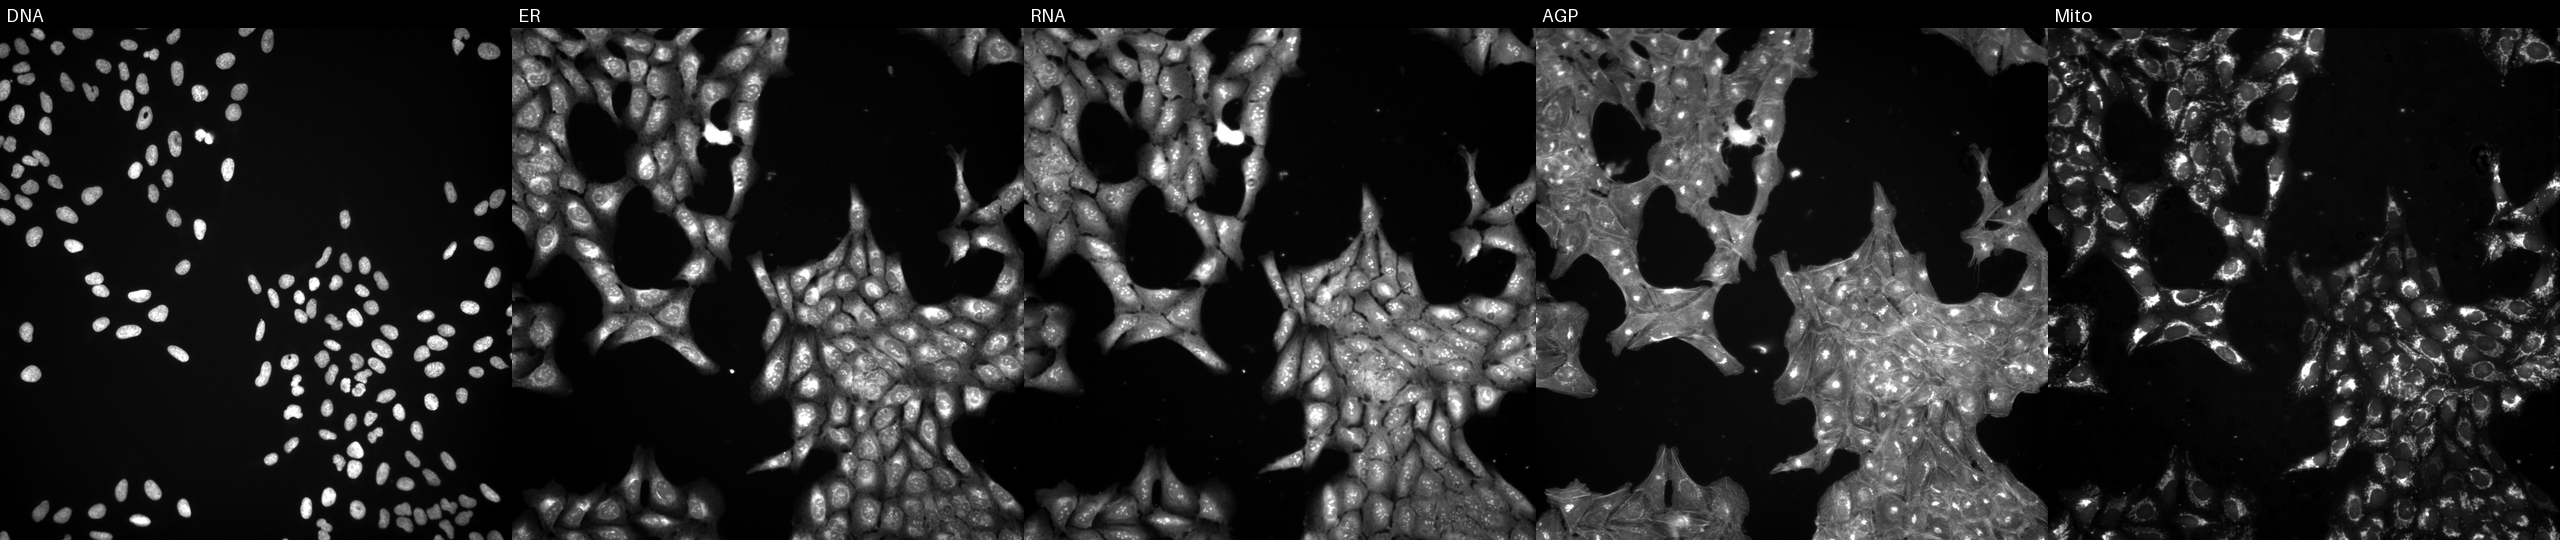
JUMP Cell Painting — COMPOUND plate. U2OS cells treated with a small-molecule compound (InChIKey DWDCAXPWJWVJCS-UHFFFAOYSA-N) (JUMP id JCP2022_018583). Channels (left→right): DNA (nuclei); ER (endoplasmic reticulum); RNA (nucleoli and cytoplasmic RNA); AGP (actin cytoskeleton, Golgi, and plasma membrane); Mito (mitochondria). Source 3, plate BR5867a3, well J15.